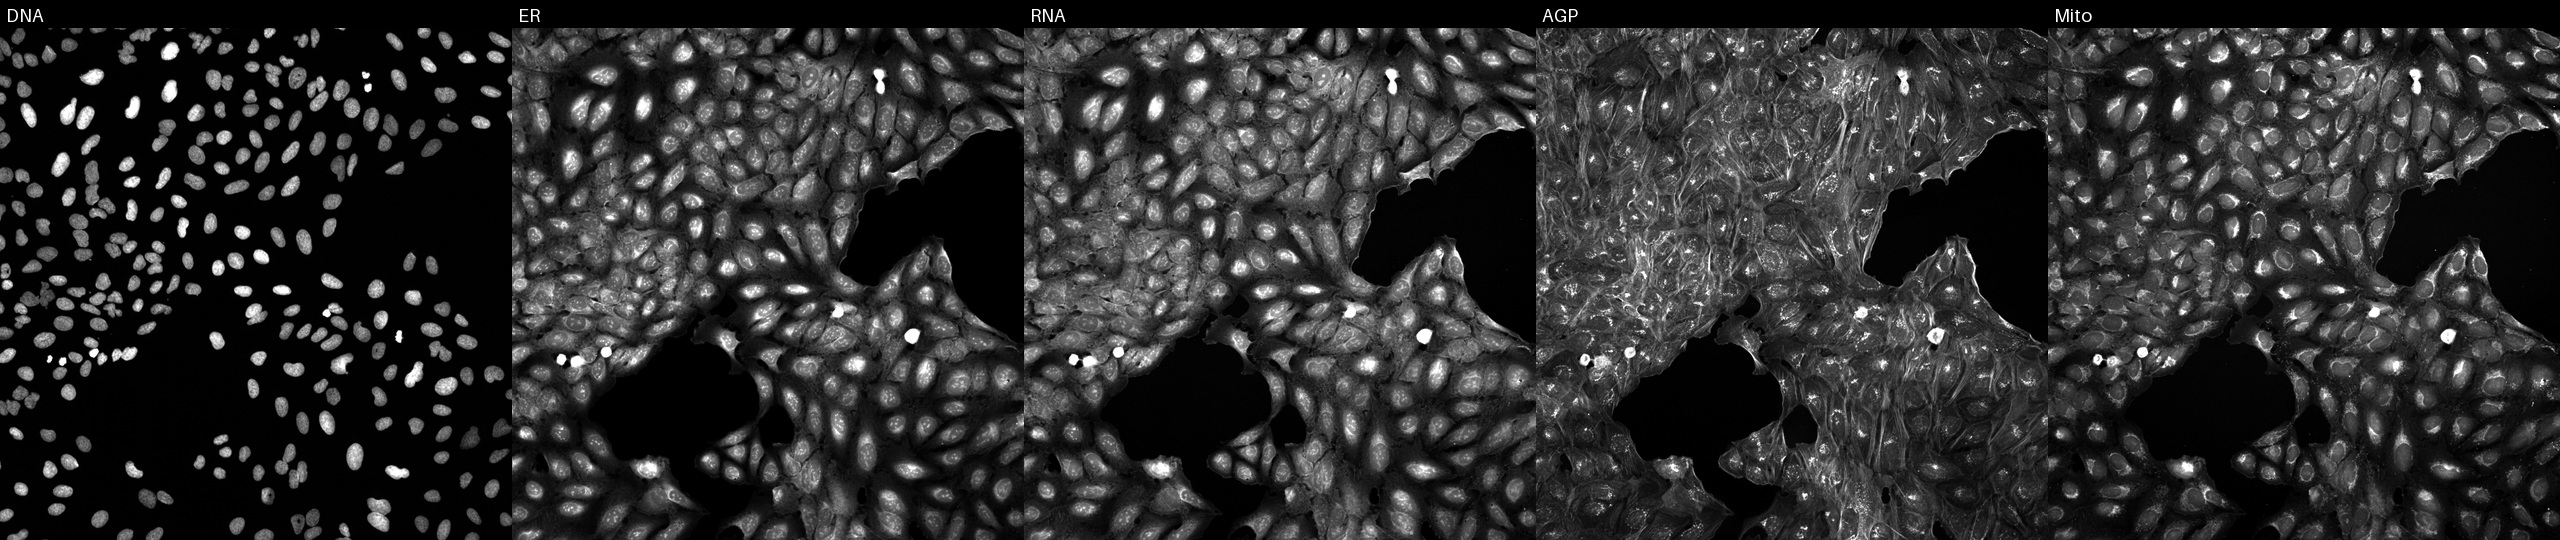
U2OS cells, Cell Painting assay, perturbed with a small-molecule compound (InChIKey YRECSIRVRQCVMM-UHFFFAOYSA-N) [SMILES: c1ccc(-c2noc(-c3ccc(N4CCN(C5CCCCC5)CC4)nn3)n2)cc1]. Channels (left→right): DNA (nuclei); ER (endoplasmic reticulum); RNA (nucleoli and cytoplasmic RNA); AGP (actin cytoskeleton, Golgi, and plasma membrane); Mito (mitochondria). Each panel is percentile-stretched 16-bit fluorescence.